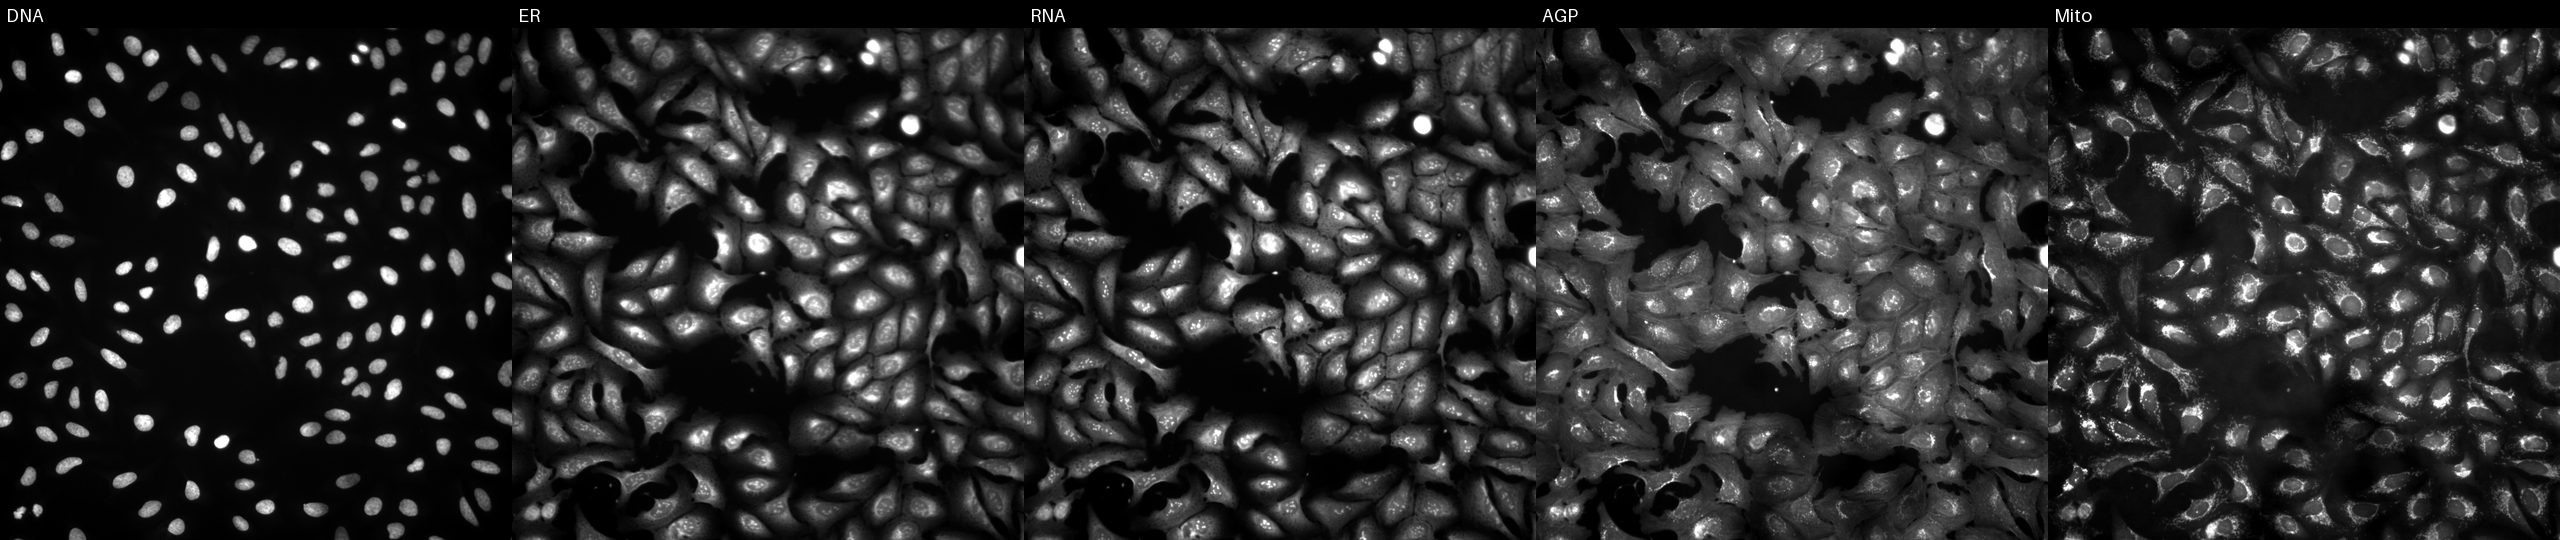
This image strip shows the five Cell Painting channels for a single field of U2OS cells overexpressing TRAFD1 via ORF transduction. From left to right: DNA, ER, RNA, AGP, and Mito. Source 4, plate BR00121543, well C17.